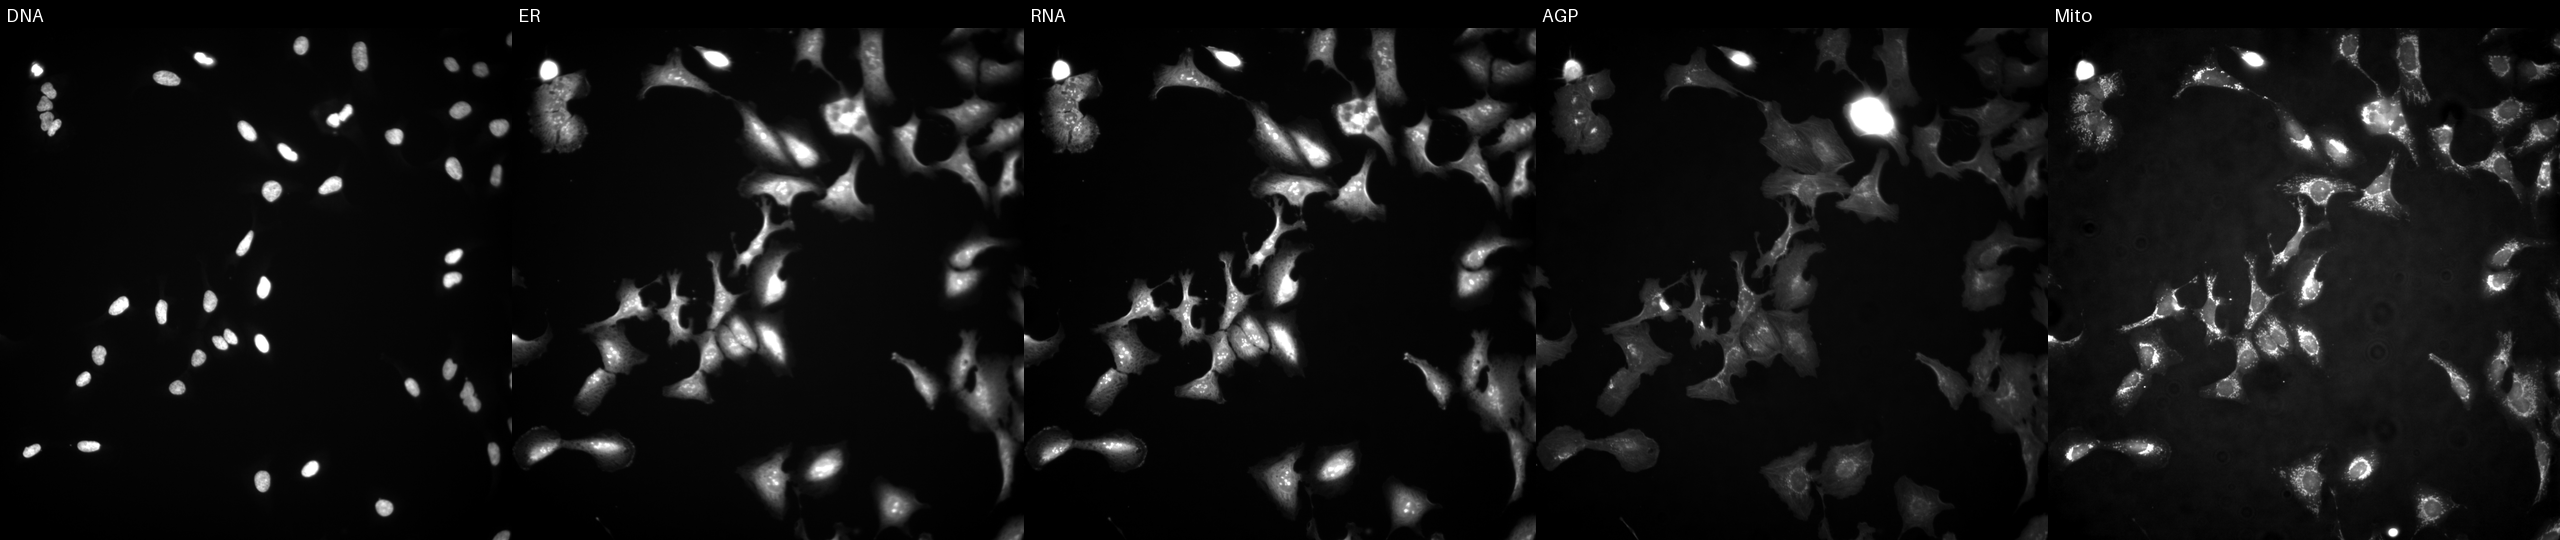
Channels (left→right): DNA (nuclei); ER (endoplasmic reticulum); RNA (nucleoli and cytoplasmic RNA); AGP (actin cytoskeleton, Golgi, and plasma membrane); Mito (mitochondria). U2OS osteosarcoma cells transduced with an ORF construct for MORF4L1. Cell Painting assay, JUMP-CP dataset. Source 4, plate BR00117035, well M21.